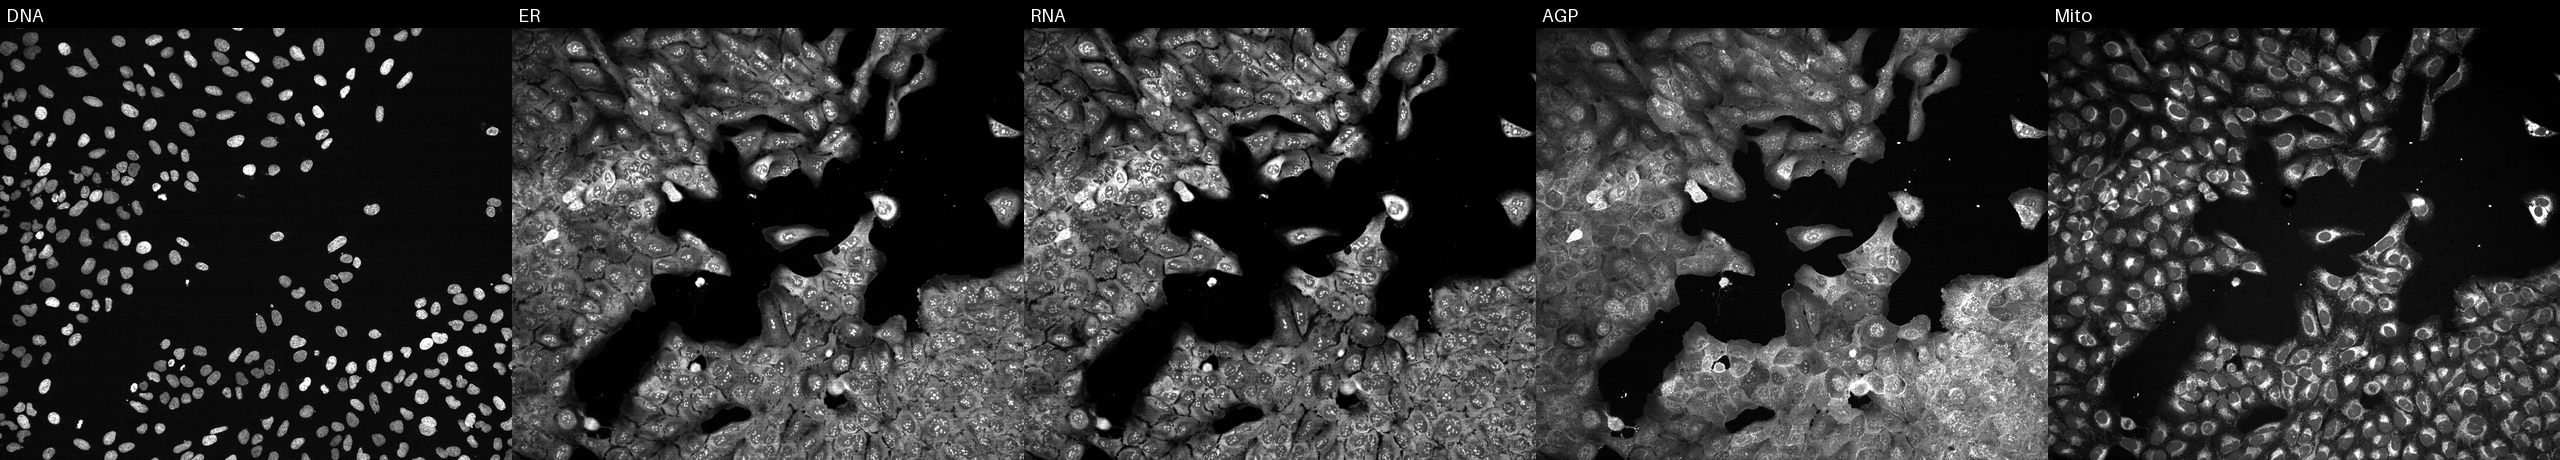
Five-channel Cell Painting image of U2OS cells with CAT knocked out by CRISPR. Panels show, left to right, DNA (nuclei); ER (endoplasmic reticulum); RNA (nucleoli and cytoplasmic RNA); AGP (actin cytoskeleton, Golgi, and plasma membrane); Mito (mitochondria). Source 13, plate CP-CC9-R4-04, well I12.